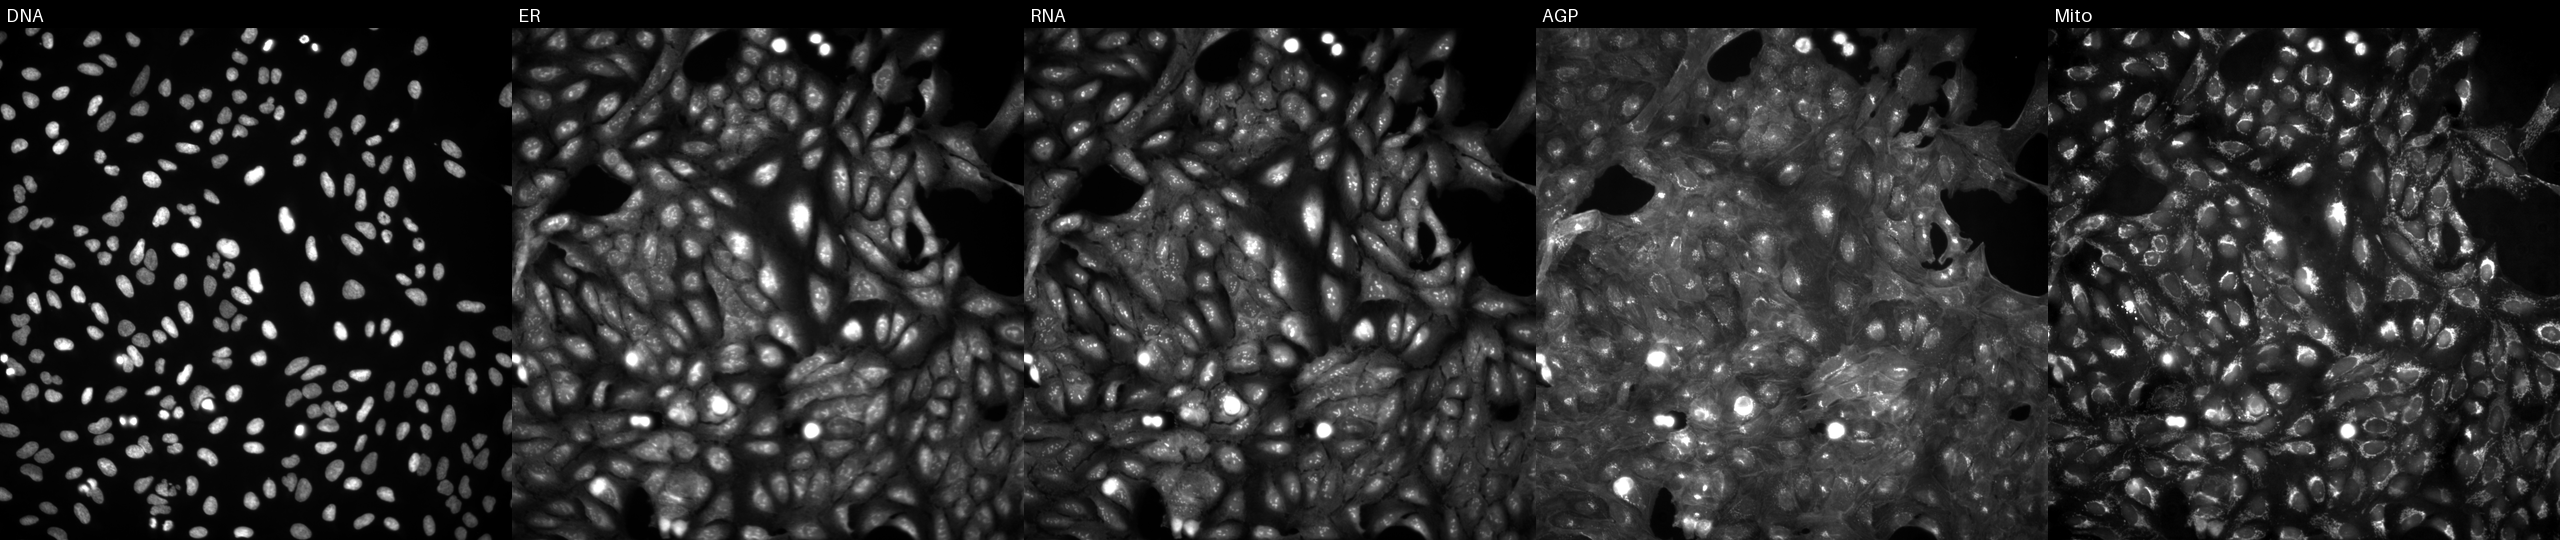
JUMP Cell Painting — ORF plate. U2OS cells in an empty control well (no perturbation) (JUMP id JCP2022_999999). Channels (left→right): DNA, ER, RNA, AGP, and Mito.